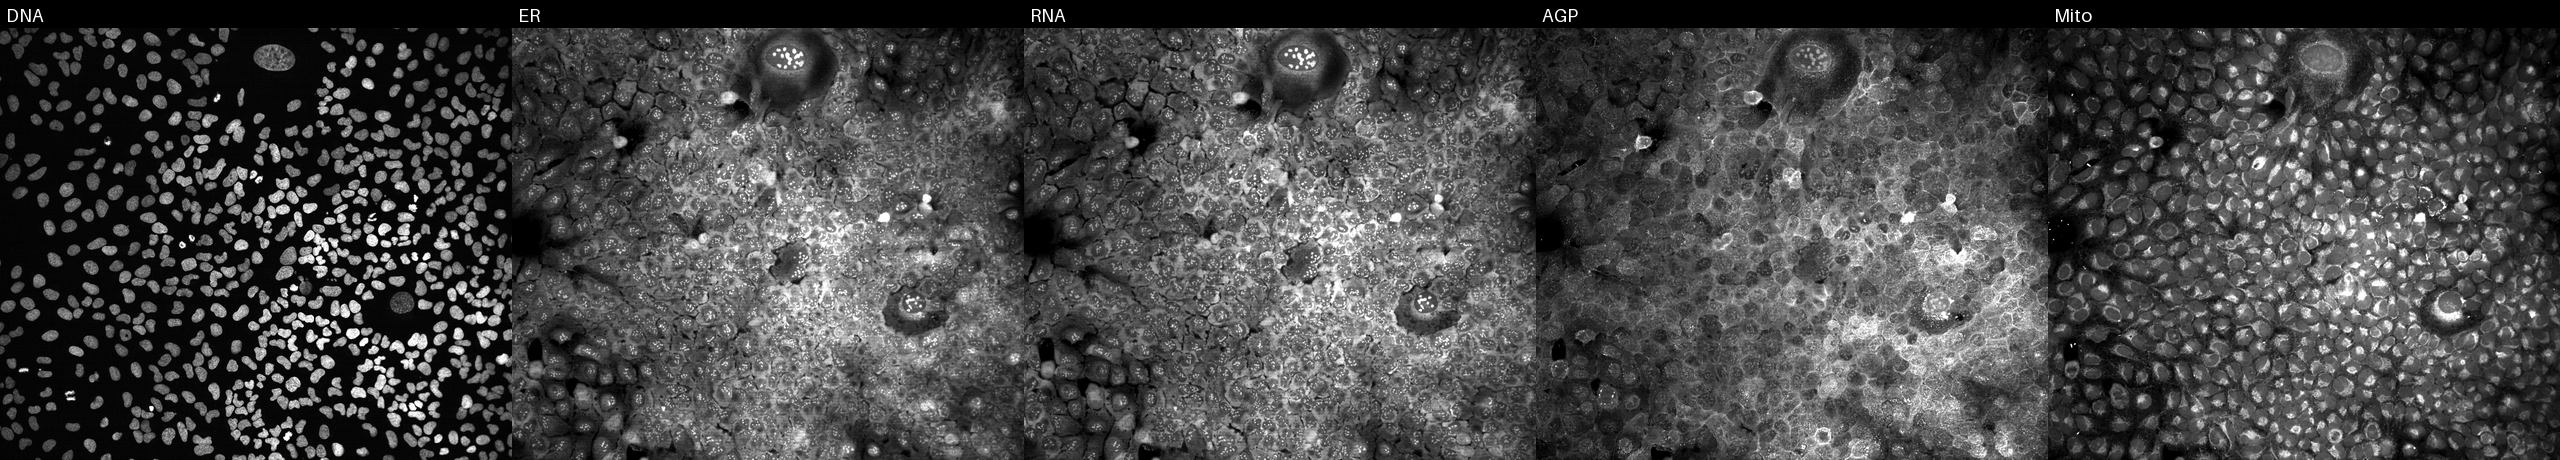
This image strip shows the five Cell Painting channels for a single field of U2OS cells with no CRISPR guide (negative control) (JUMP id JCP2022_800001). From left to right: DNA (nuclei); ER (endoplasmic reticulum); RNA (nucleoli and cytoplasmic RNA); AGP (actin cytoskeleton, Golgi, and plasma membrane); Mito (mitochondria).